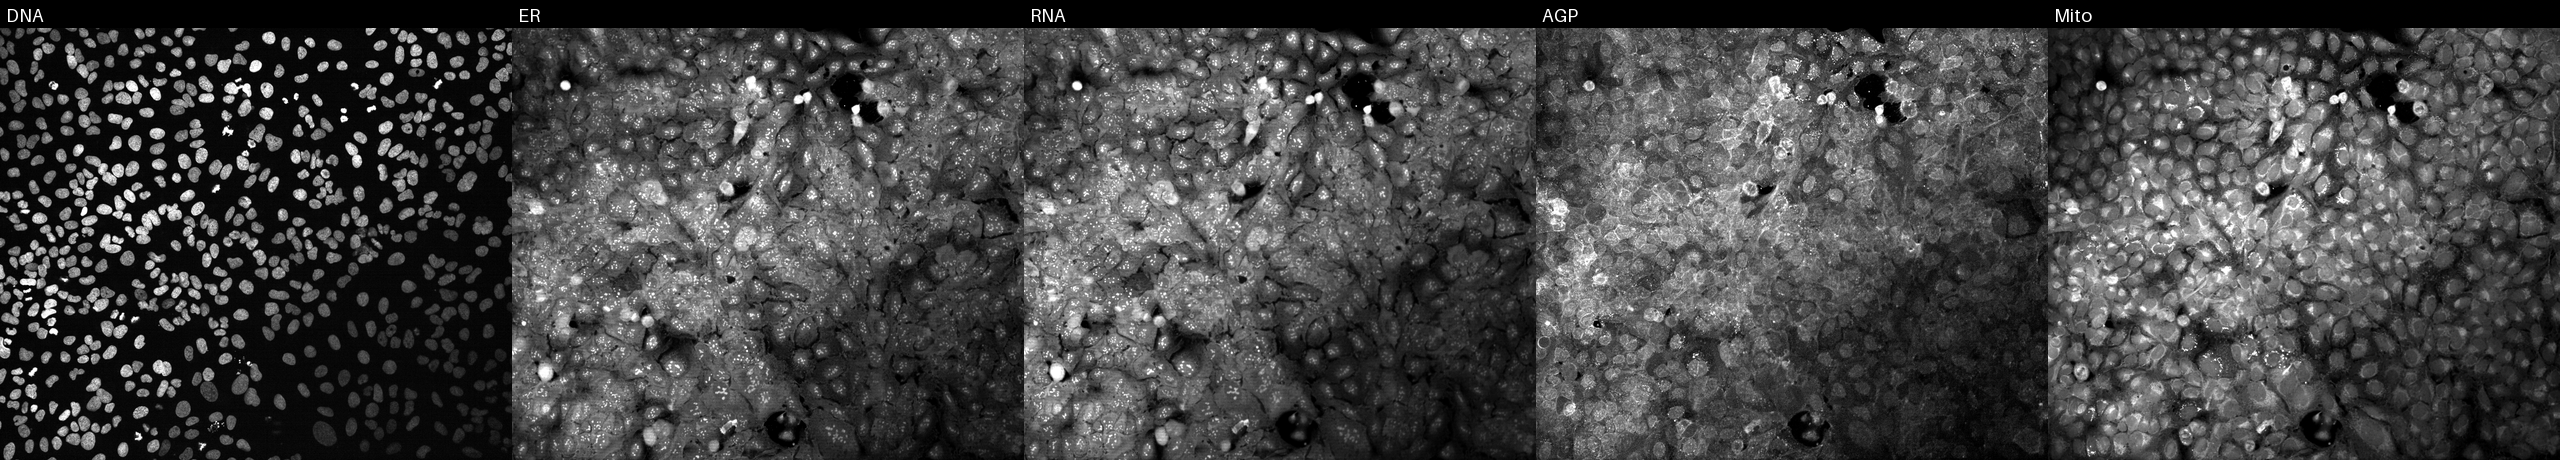
Panels show, left to right, Hoechst 33342, concanavalin A, SYTO 14, phalloidin and WGA, MitoTracker. U2OS osteosarcoma cells treated with DMSO vehicle only (negative control) (JUMP id JCP2022_033924). Cell Painting assay, JUMP-CP dataset.